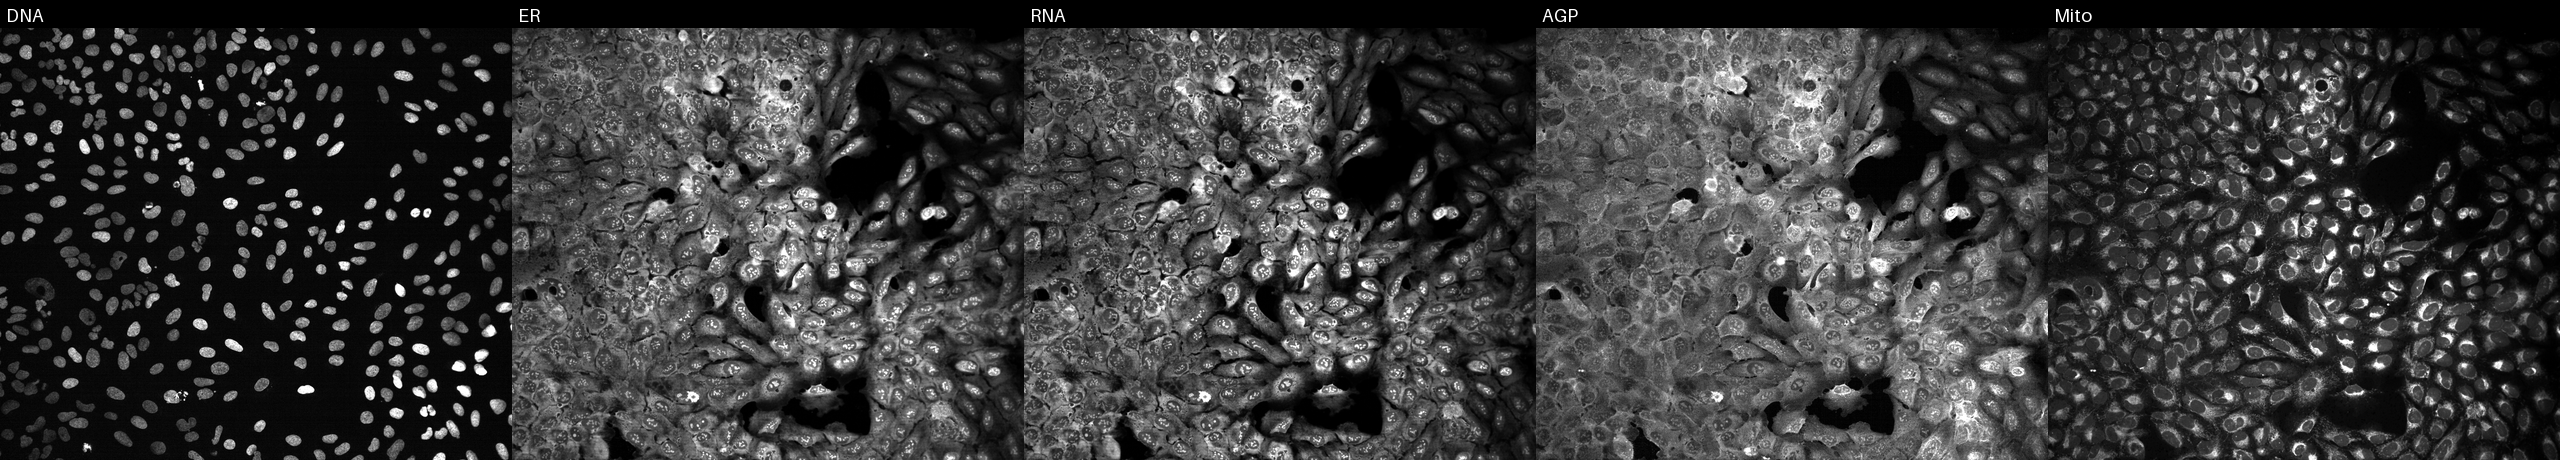
This image strip shows the five Cell Painting channels for a single field of U2OS cells CRISPR-edited to disrupt GNA11 (JUMP id JCP2022_802758). Panels show, left to right, DNA, ER, RNA, AGP, and Mito. Source 13, plate CP-CC9-R3-01, well J03.